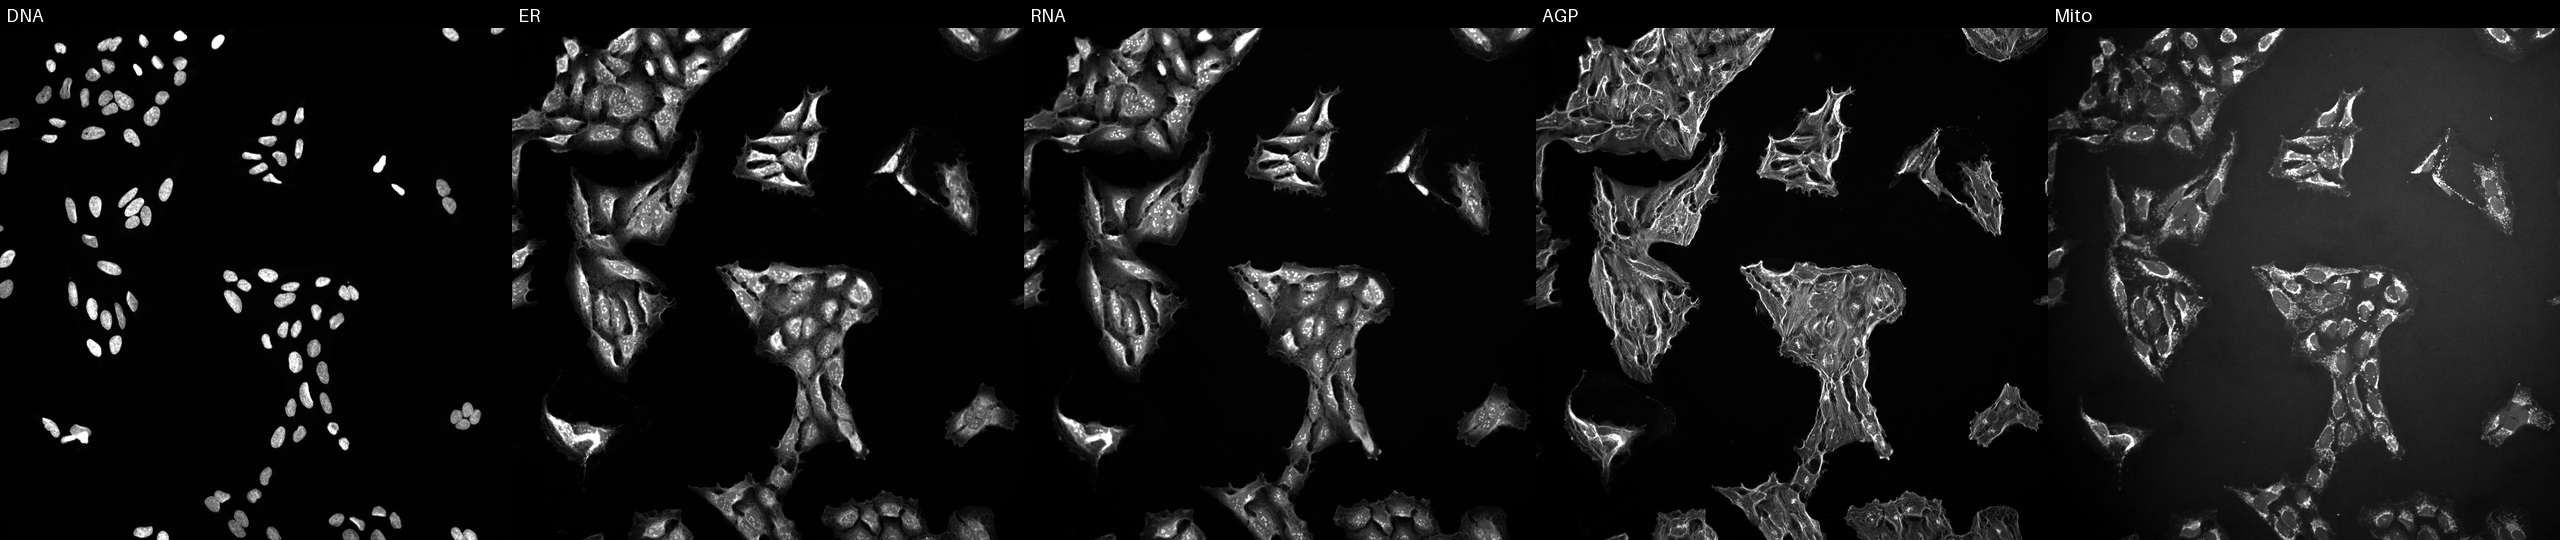
Channels (left→right): Hoechst 33342, concanavalin A, SYTO 14, phalloidin and WGA, MitoTracker. U2OS osteosarcoma cells treated with dexamethasone (positive-control compound). Cell Painting assay, JUMP-CP dataset. Source 10, plate Dest210726-160150, well H24.